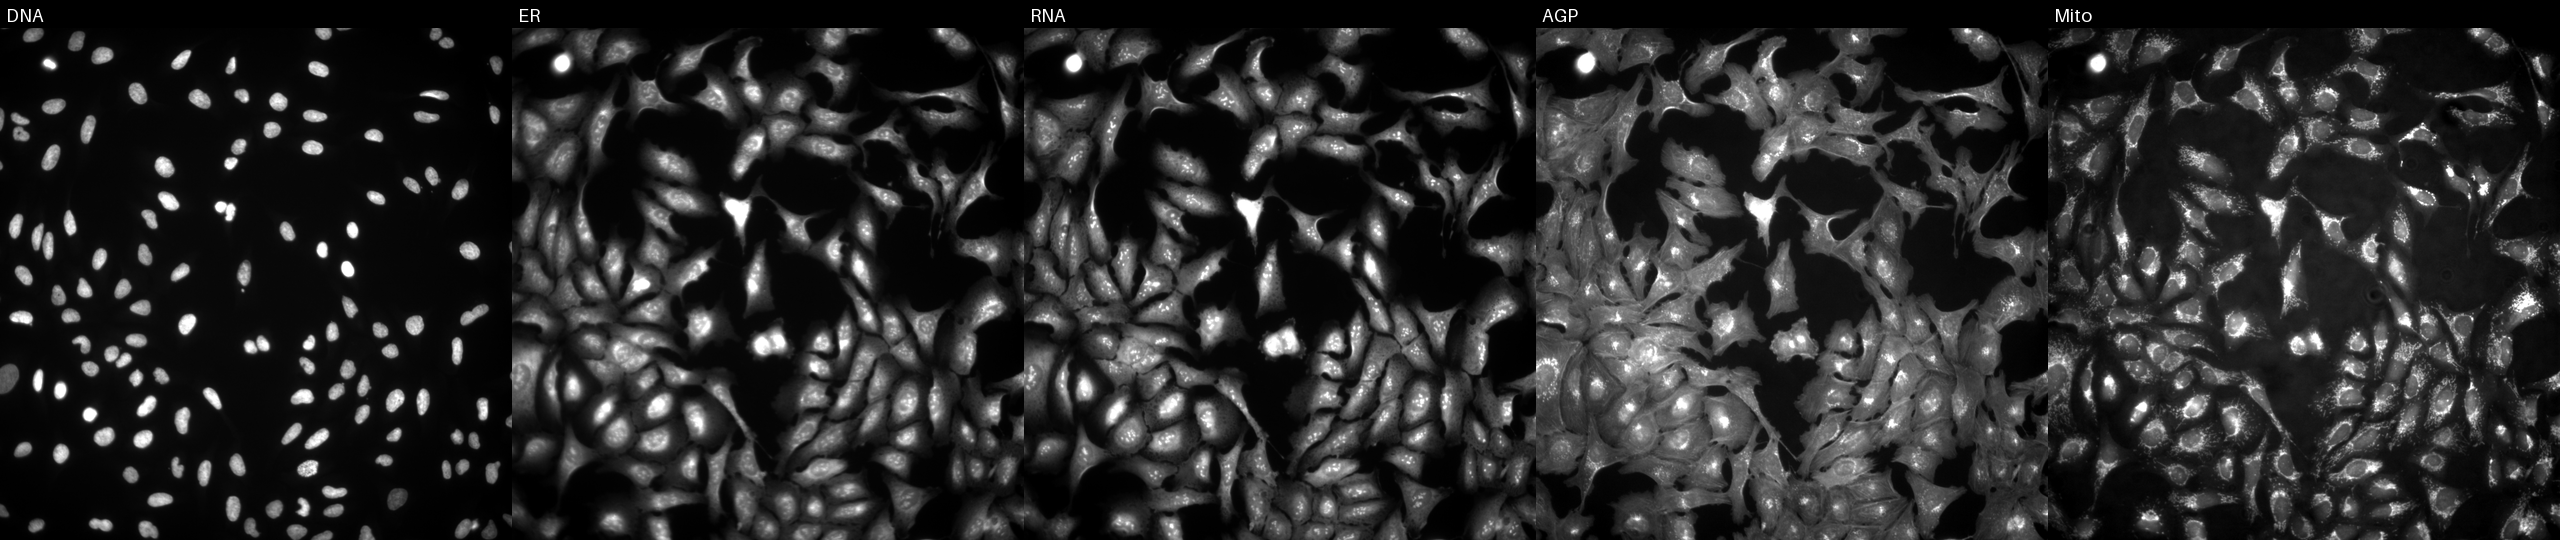
Five-channel Cell Painting image of U2OS cells with PDCD1LG2 overexpressed (ORF) (JUMP id JCP2022_908437). Panels show, left to right, DNA, ER, RNA, AGP, and Mito.